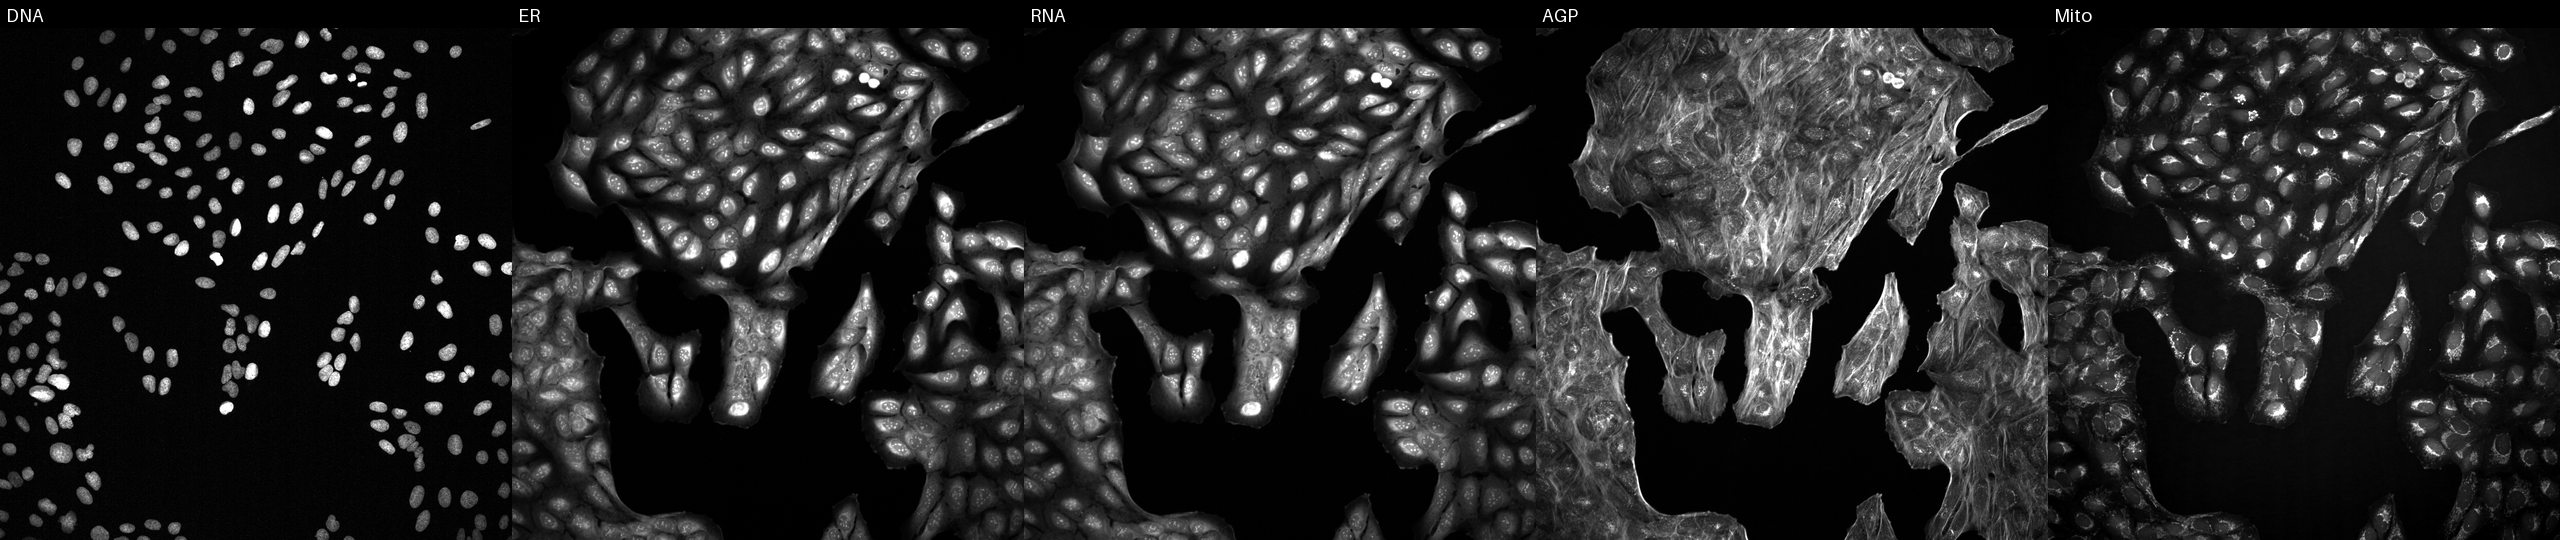
Five-channel Cell Painting image of U2OS cells with an unidentified perturbation (not annotated in JUMP metadata). Channels (left→right): Hoechst 33342, concanavalin A, SYTO 14, phalloidin and WGA, MitoTracker. Source 2, plate 1053601756, well L21.